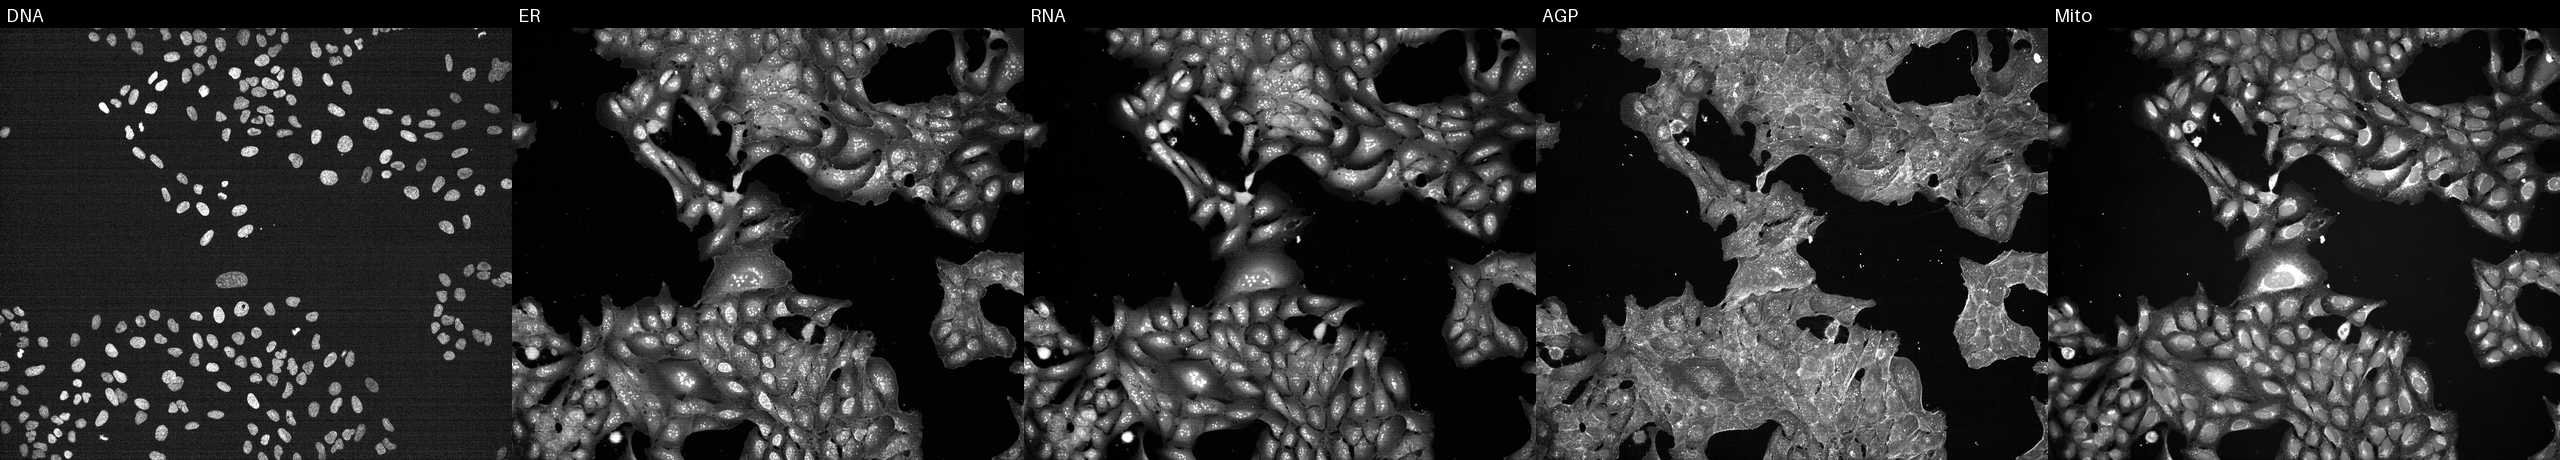
High-content fluorescence microscopy (Cell Painting). Cell line: U2OS. Perturbation: perturbed with a small-molecule compound. Panels show, left to right, DNA, ER, RNA, AGP, and Mito.